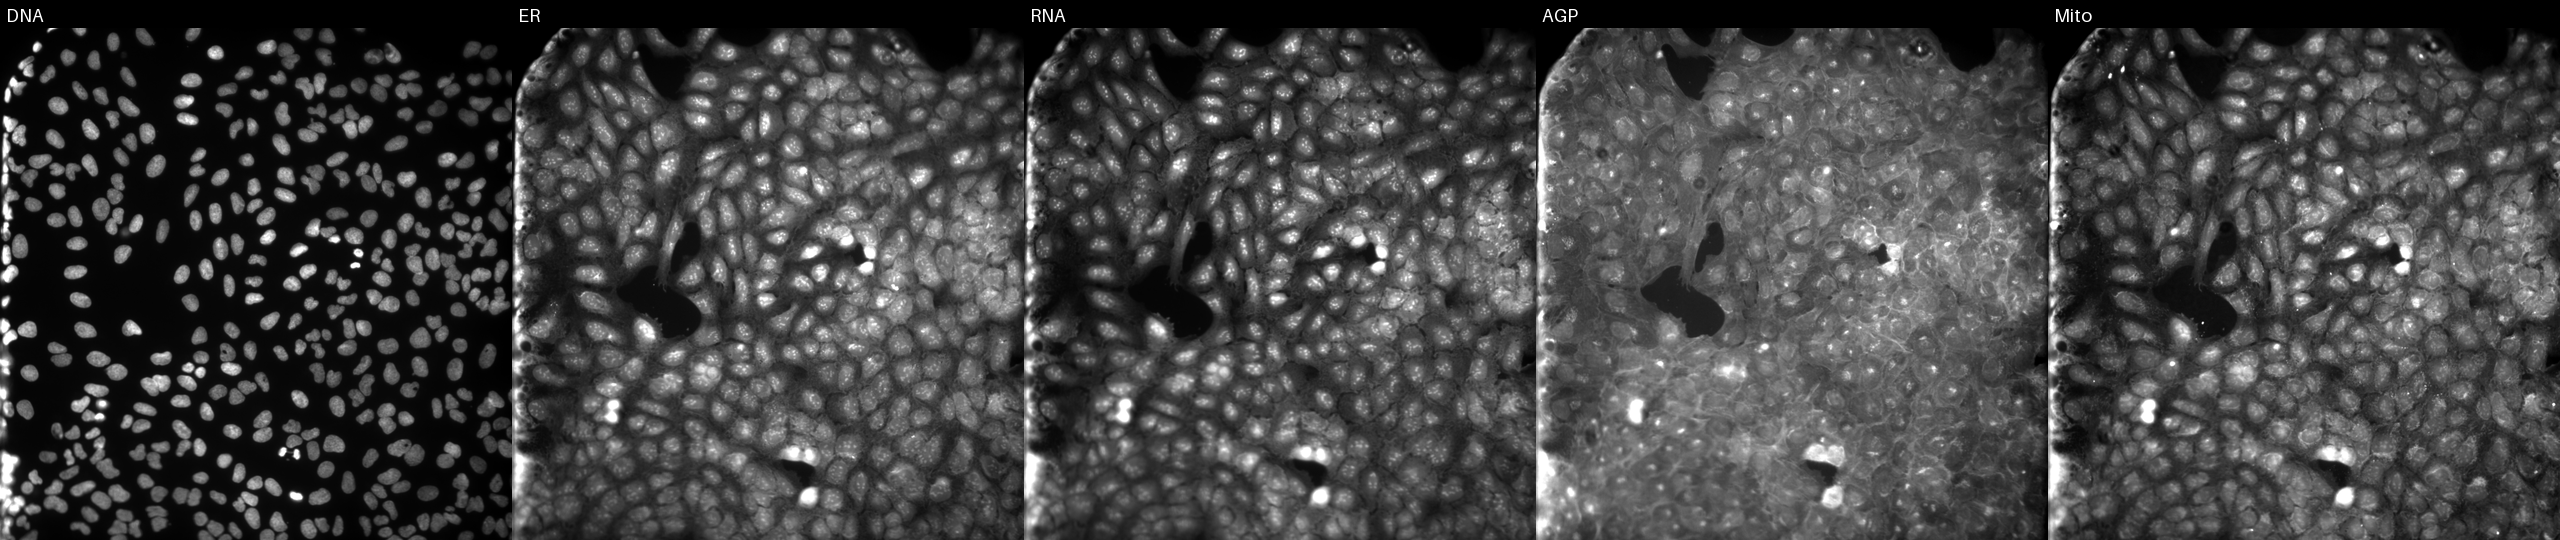
High-content fluorescence microscopy (Cell Painting). Cell line: U2OS. Perturbation: treated with DMSO vehicle only (negative control) (JUMP id JCP2022_033924). Channels (left→right): DNA (nuclei); ER (endoplasmic reticulum); RNA (nucleoli and cytoplasmic RNA); AGP (actin cytoskeleton, Golgi, and plasma membrane); Mito (mitochondria).